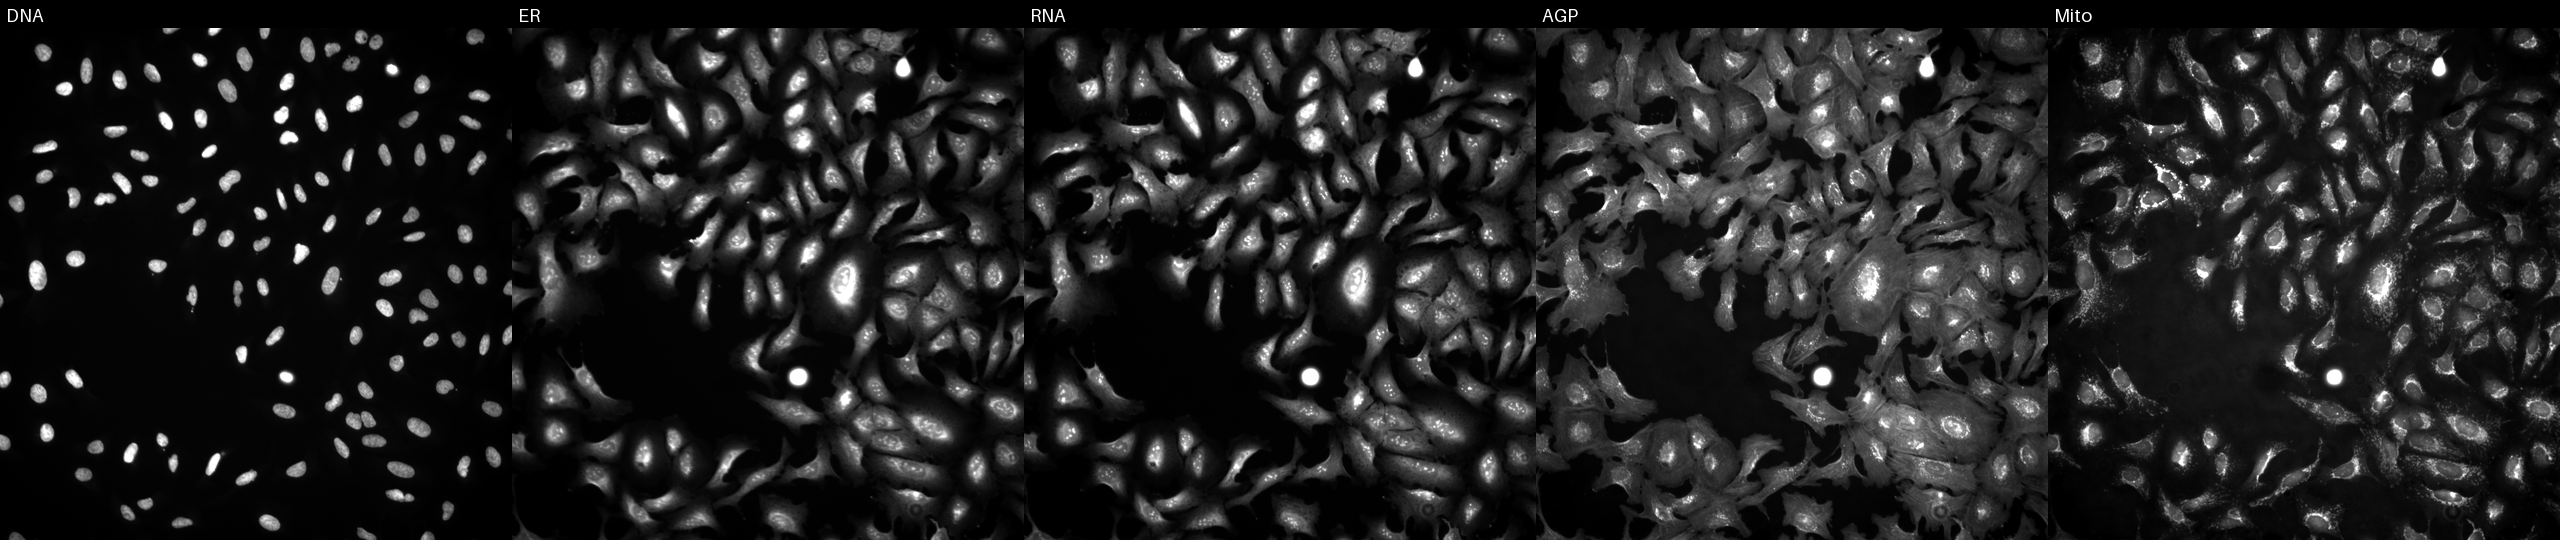
This image strip shows the five Cell Painting channels for a single field of U2OS cells with PKN2 overexpressed (ORF). Channels (left→right): Hoechst 33342, concanavalin A, SYTO 14, phalloidin and WGA, MitoTracker.